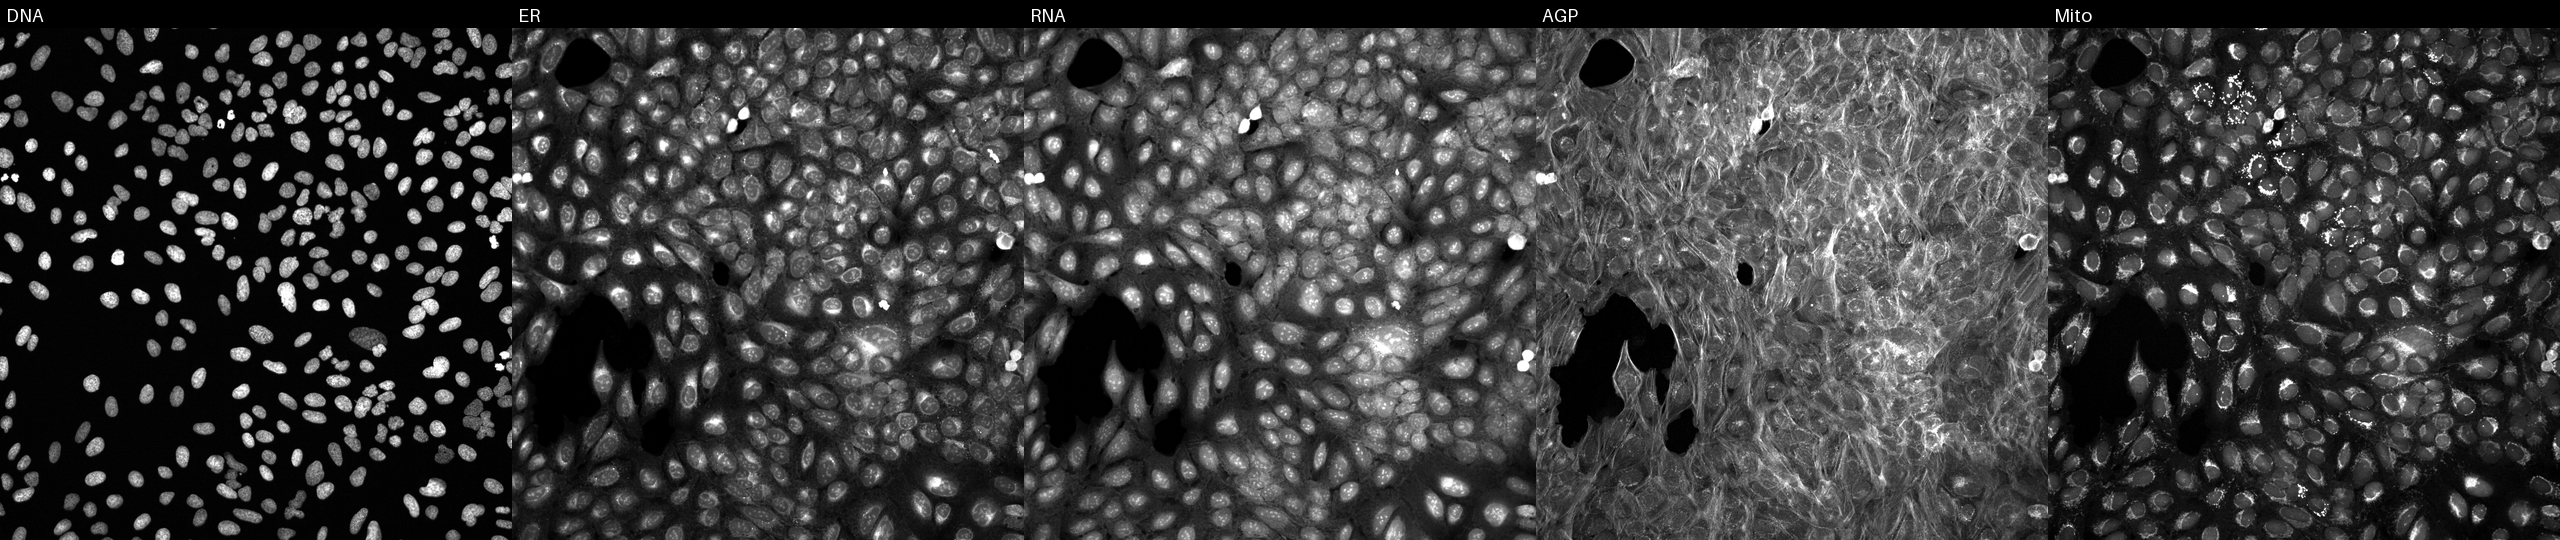
This image strip shows the five Cell Painting channels for a single field of U2OS cells exposed to the positive-control compound aloxistatin. Channels (left→right): DNA, ER, RNA, AGP, and Mito.